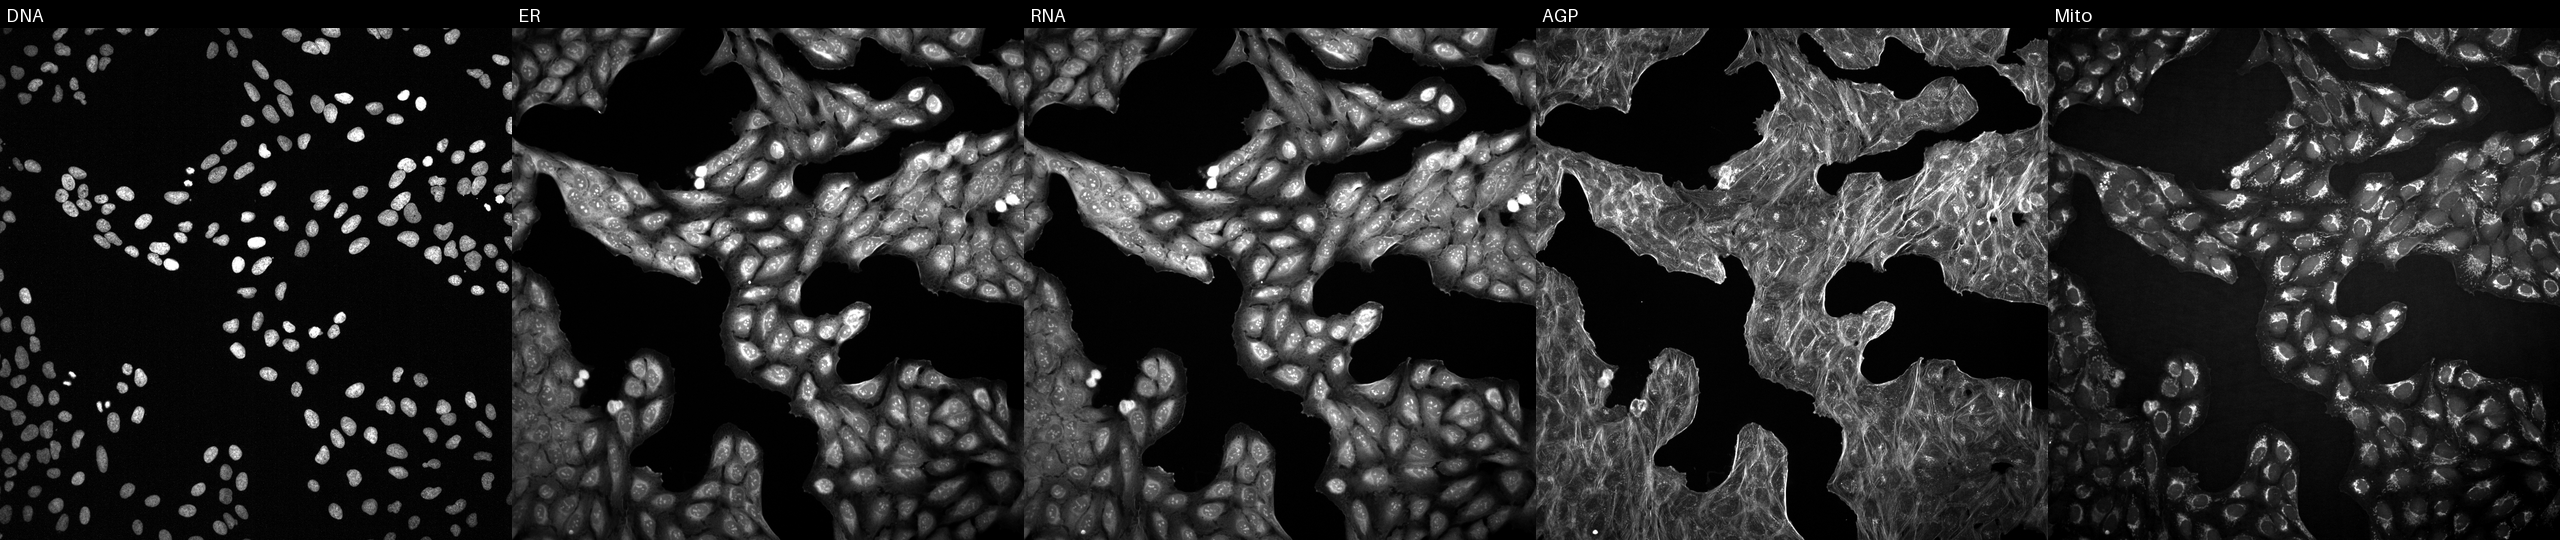
From left to right: DNA, ER, RNA, AGP, and Mito. U2OS osteosarcoma cells with an unidentified perturbation (not annotated in JUMP metadata). Cell Painting assay, JUMP-CP dataset.